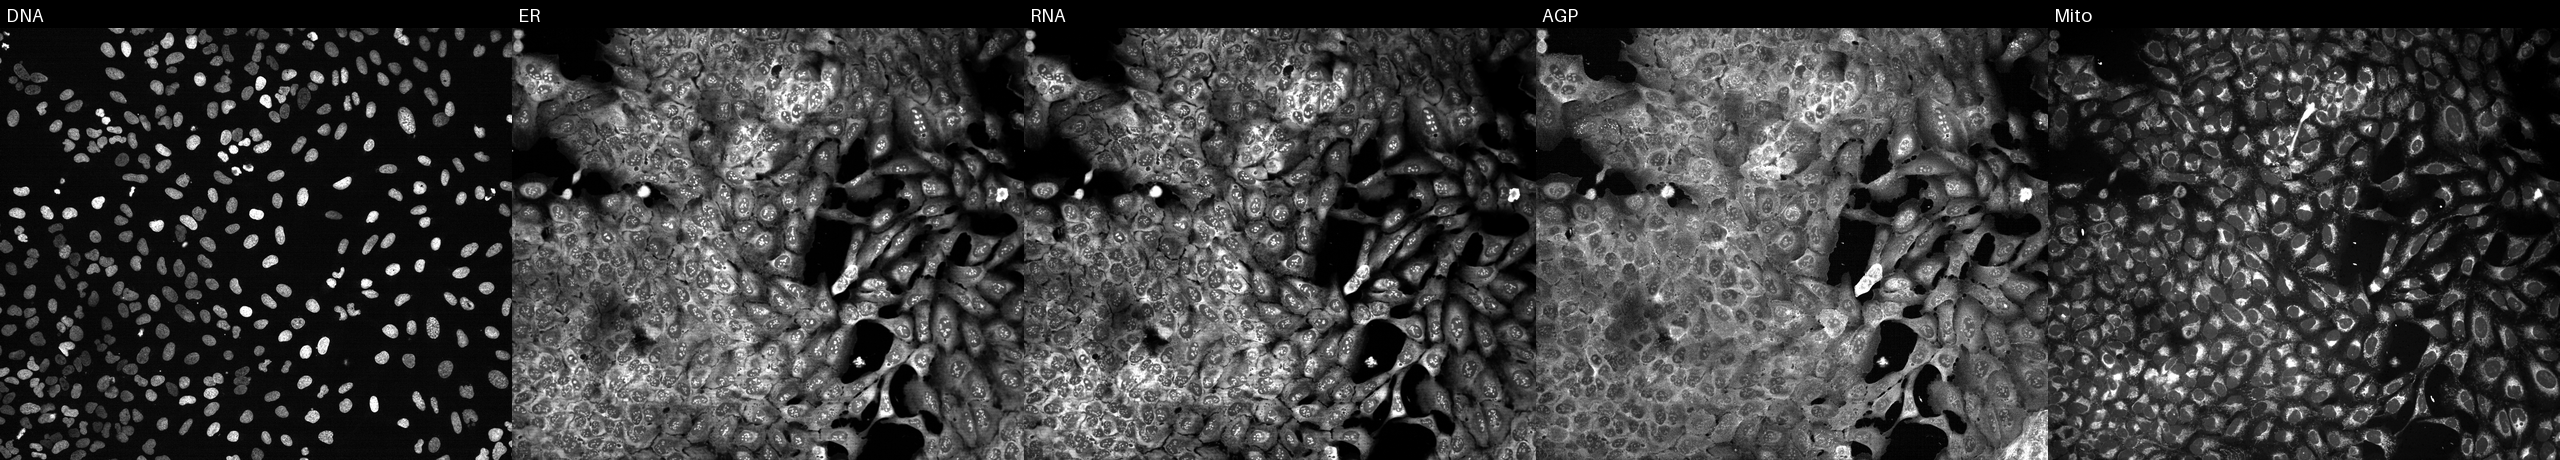
JUMP Cell Painting — CRISPR plate. U2OS cells following CRISPR knockout of AQP2 (JUMP id JCP2022_800540). Panels show, left to right, DNA (nuclei); ER (endoplasmic reticulum); RNA (nucleoli and cytoplasmic RNA); AGP (actin cytoskeleton, Golgi, and plasma membrane); Mito (mitochondria).